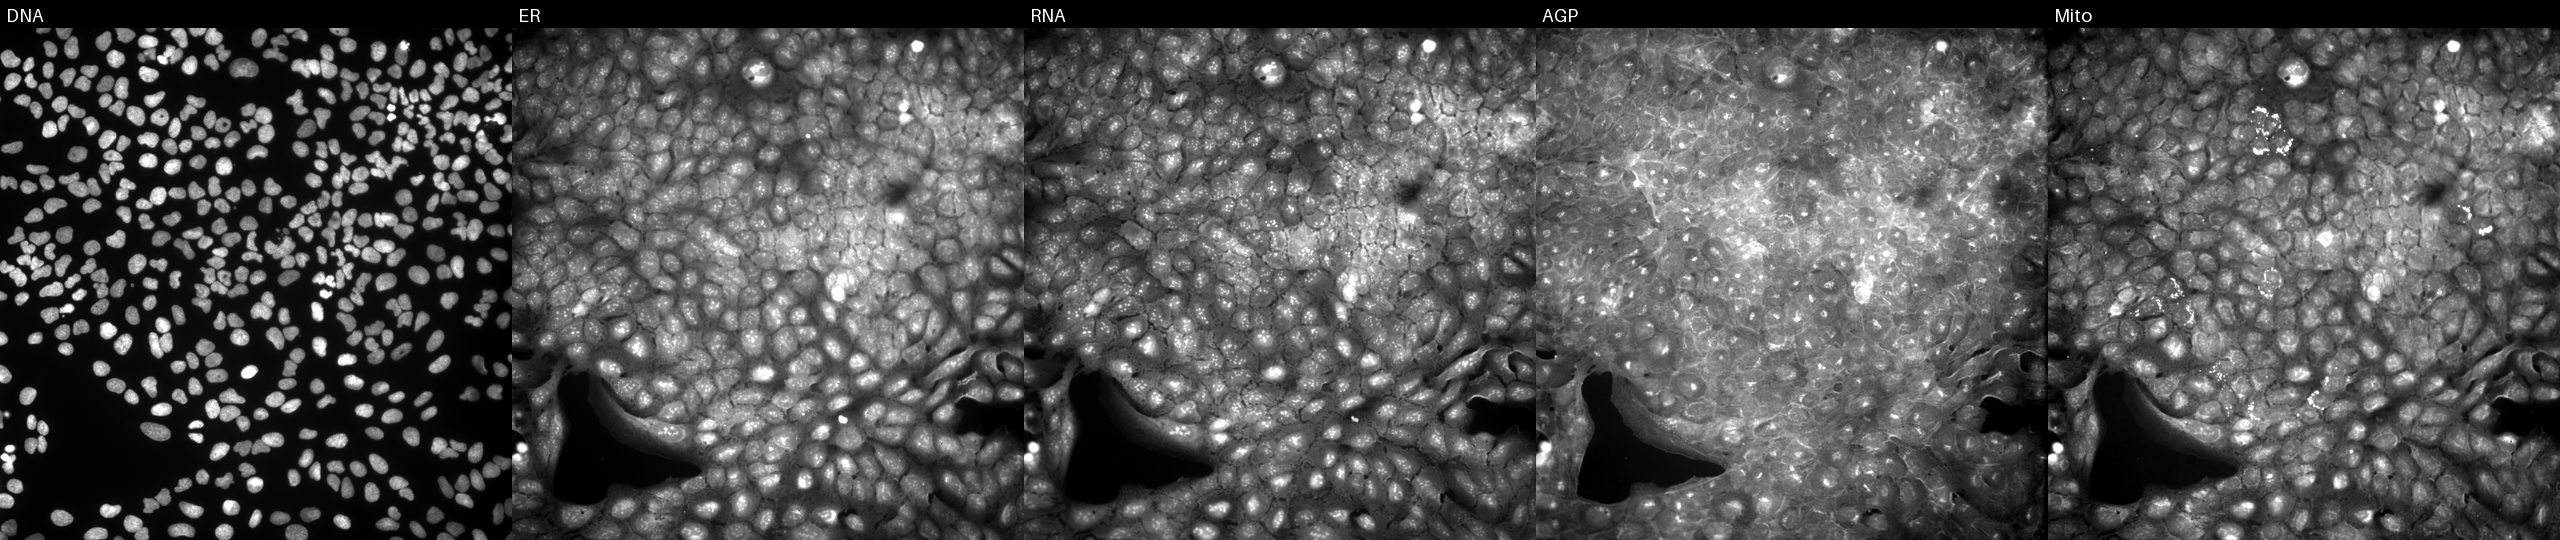
Five-channel Cell Painting image of U2OS cells treated with a small-molecule compound (InChIKey HWNQHEGRJRNZHM-UHFFFAOYSA-N) (JUMP id JCP2022_033052). From left to right: DNA (nuclei); ER (endoplasmic reticulum); RNA (nucleoli and cytoplasmic RNA); AGP (actin cytoskeleton, Golgi, and plasma membrane); Mito (mitochondria).